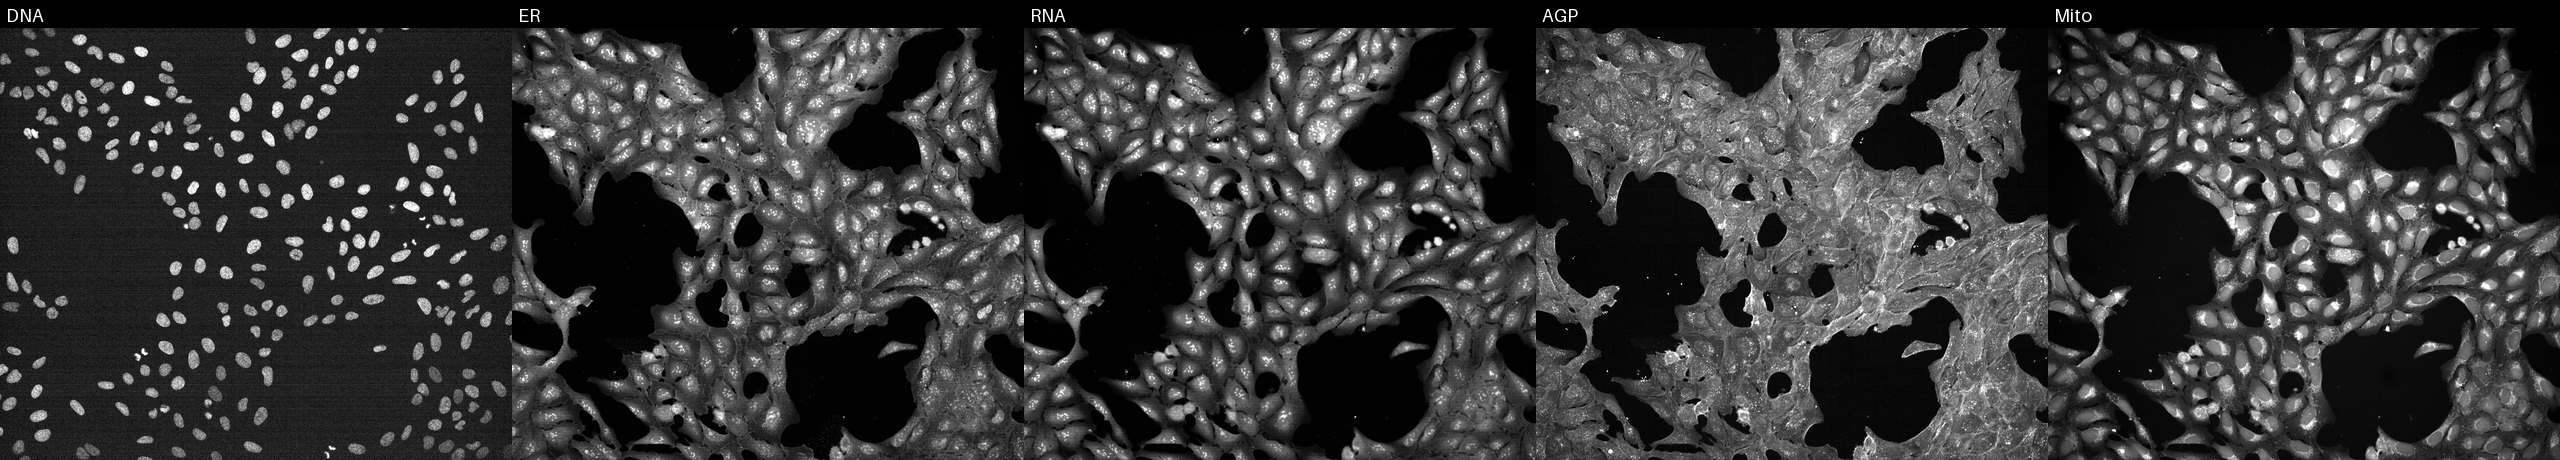
High-content fluorescence microscopy (Cell Painting). Cell line: U2OS. Perturbation: perturbed with a small-molecule compound (InChIKey KSCFJBIXMNOVSH-UHFFFAOYSA-N) (JUMP id JCP2022_046649). Panels show, left to right, DNA, ER, RNA, AGP, and Mito.